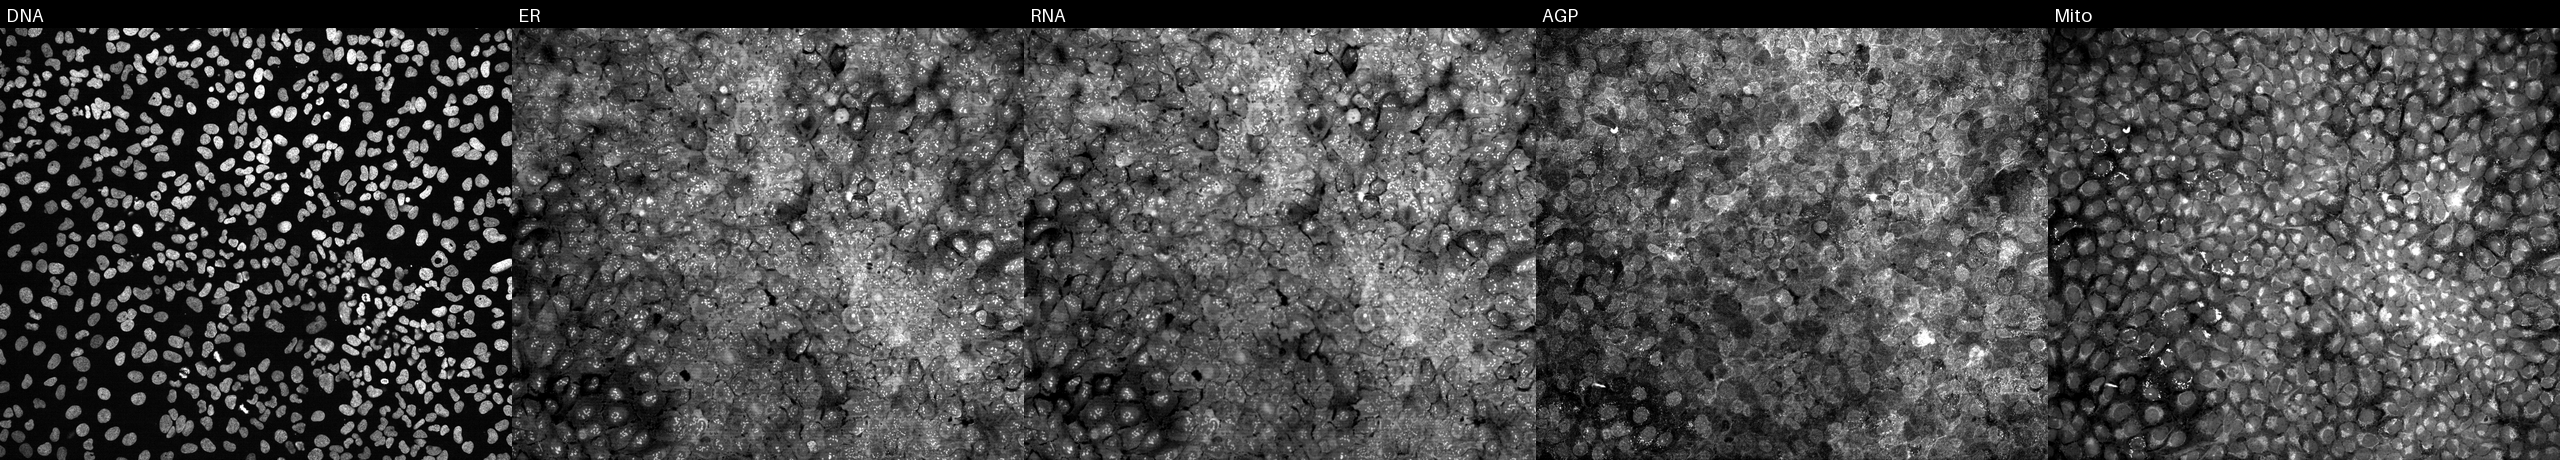
This image strip shows the five Cell Painting channels for a single field of U2OS cells with no CRISPR guide (negative control) (JUMP id JCP2022_800001). From left to right: DNA, ER, RNA, AGP, and Mito.